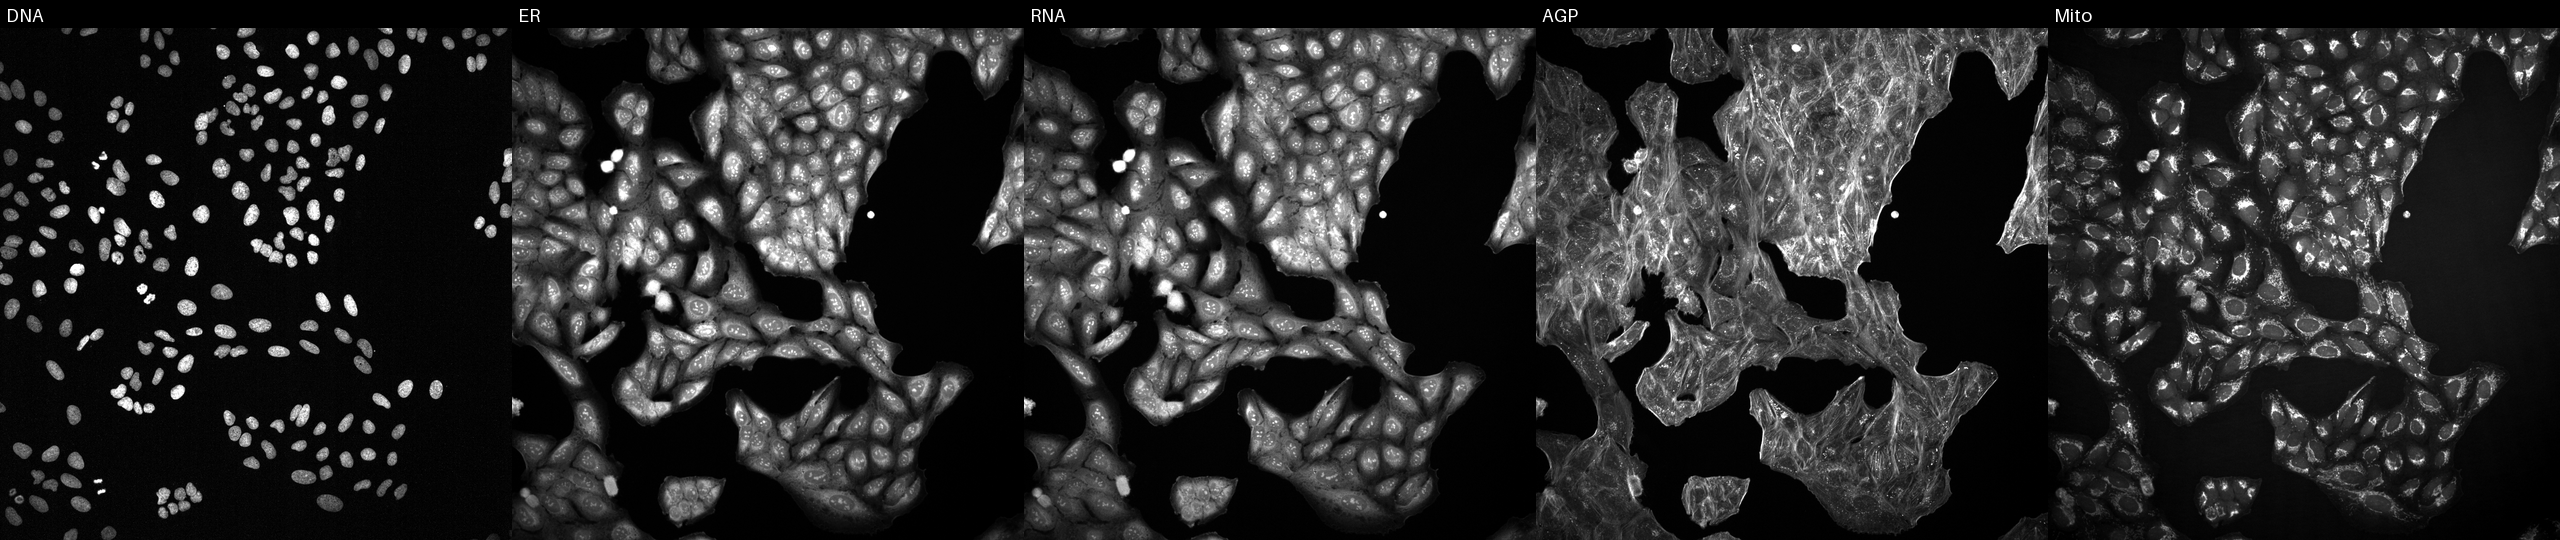
Five-channel Cell Painting image of U2OS cells treated with a small-molecule compound (InChIKey QWJOPXDAQCDRRM-UHFFFAOYSA-N). Channels (left→right): DNA, ER, RNA, AGP, and Mito.